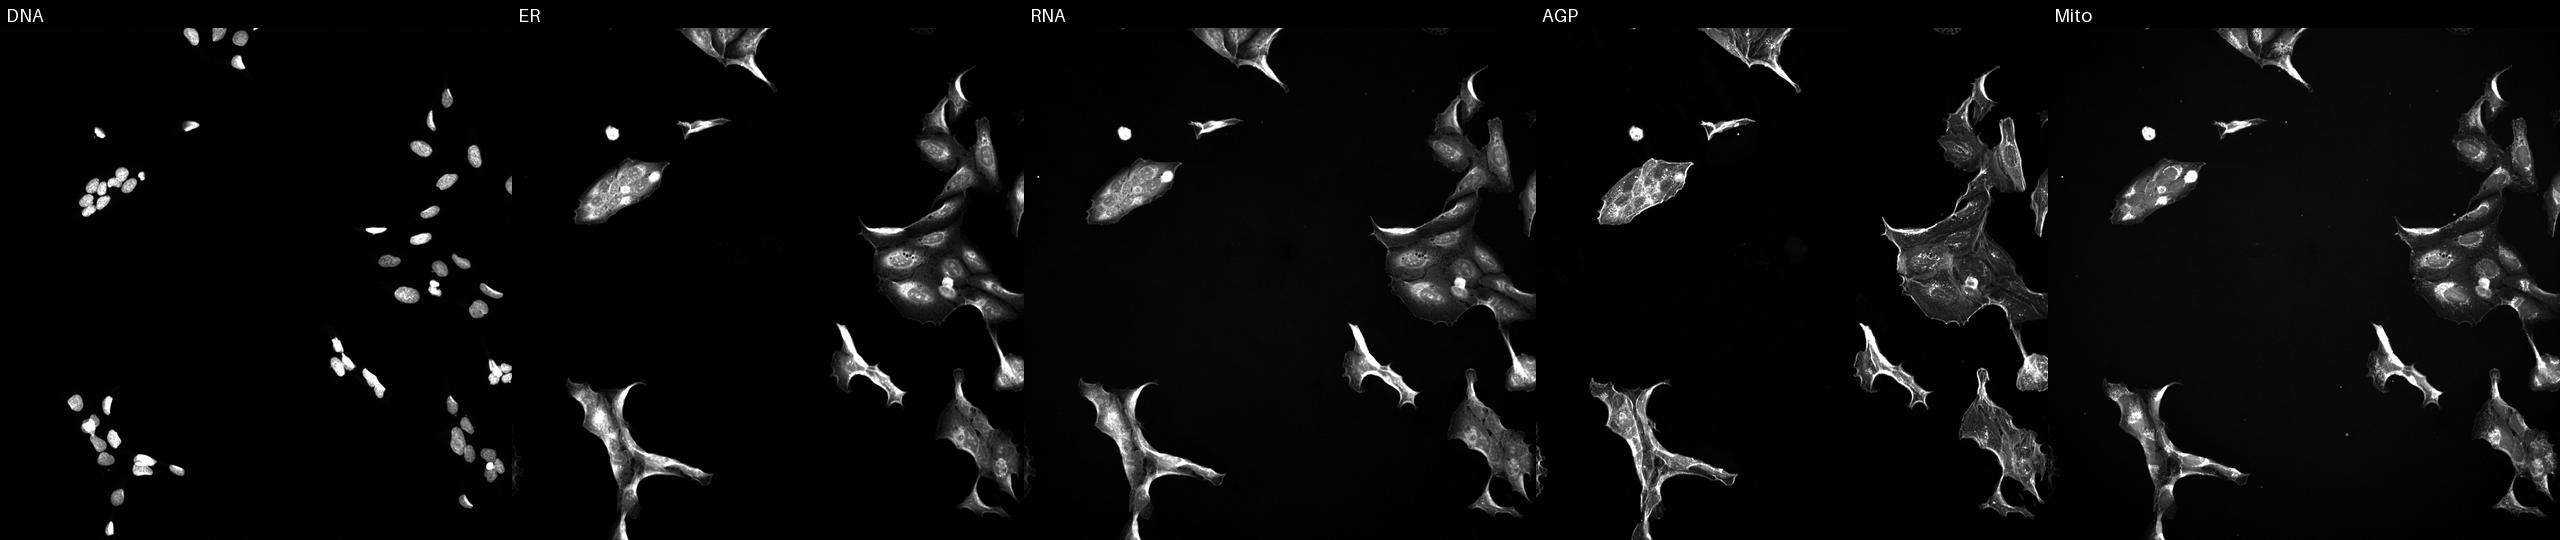
U2OS cells, Cell Painting assay, treated with a small-molecule compound (InChIKey BBDGBGOVJPEFBT-UHFFFAOYSA-N). The five panels, left to right, show Hoechst 33342, concanavalin A, SYTO 14, phalloidin and WGA, MitoTracker. Each panel is percentile-stretched 16-bit fluorescence.